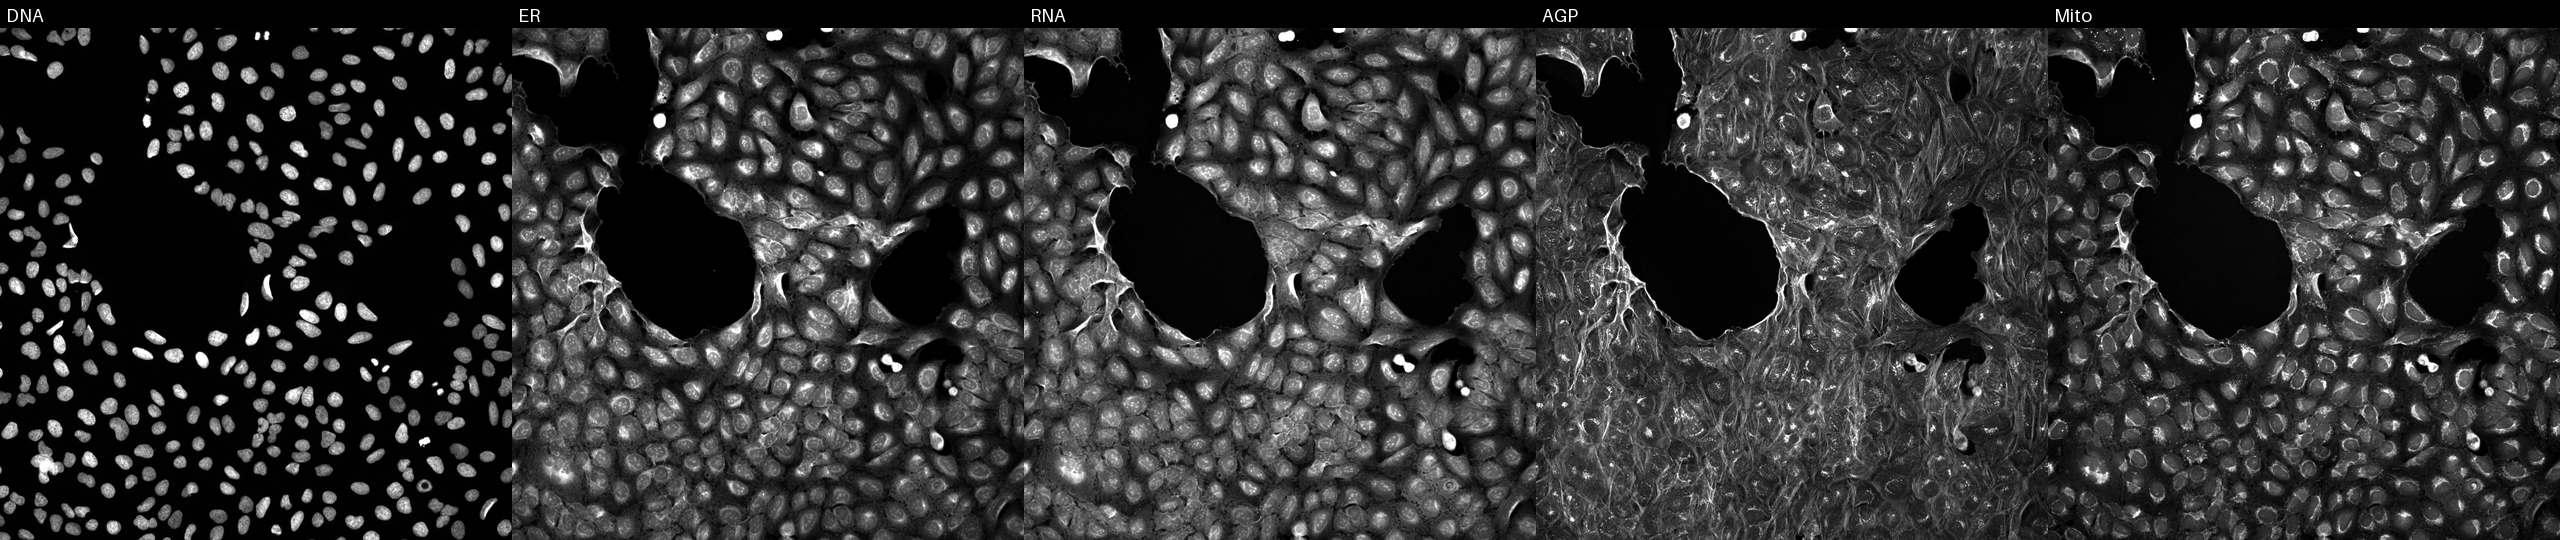
U2OS cells, Cell Painting assay, perturbed with a small-molecule compound (InChIKey PDMUGYOXRHVNMO-UHFFFAOYSA-N). The five panels, left to right, show DNA (nuclei); ER (endoplasmic reticulum); RNA (nucleoli and cytoplasmic RNA); AGP (actin cytoskeleton, Golgi, and plasma membrane); Mito (mitochondria). Each panel is percentile-stretched 16-bit fluorescence. Source 5, plate ACPJUM012, well L08.